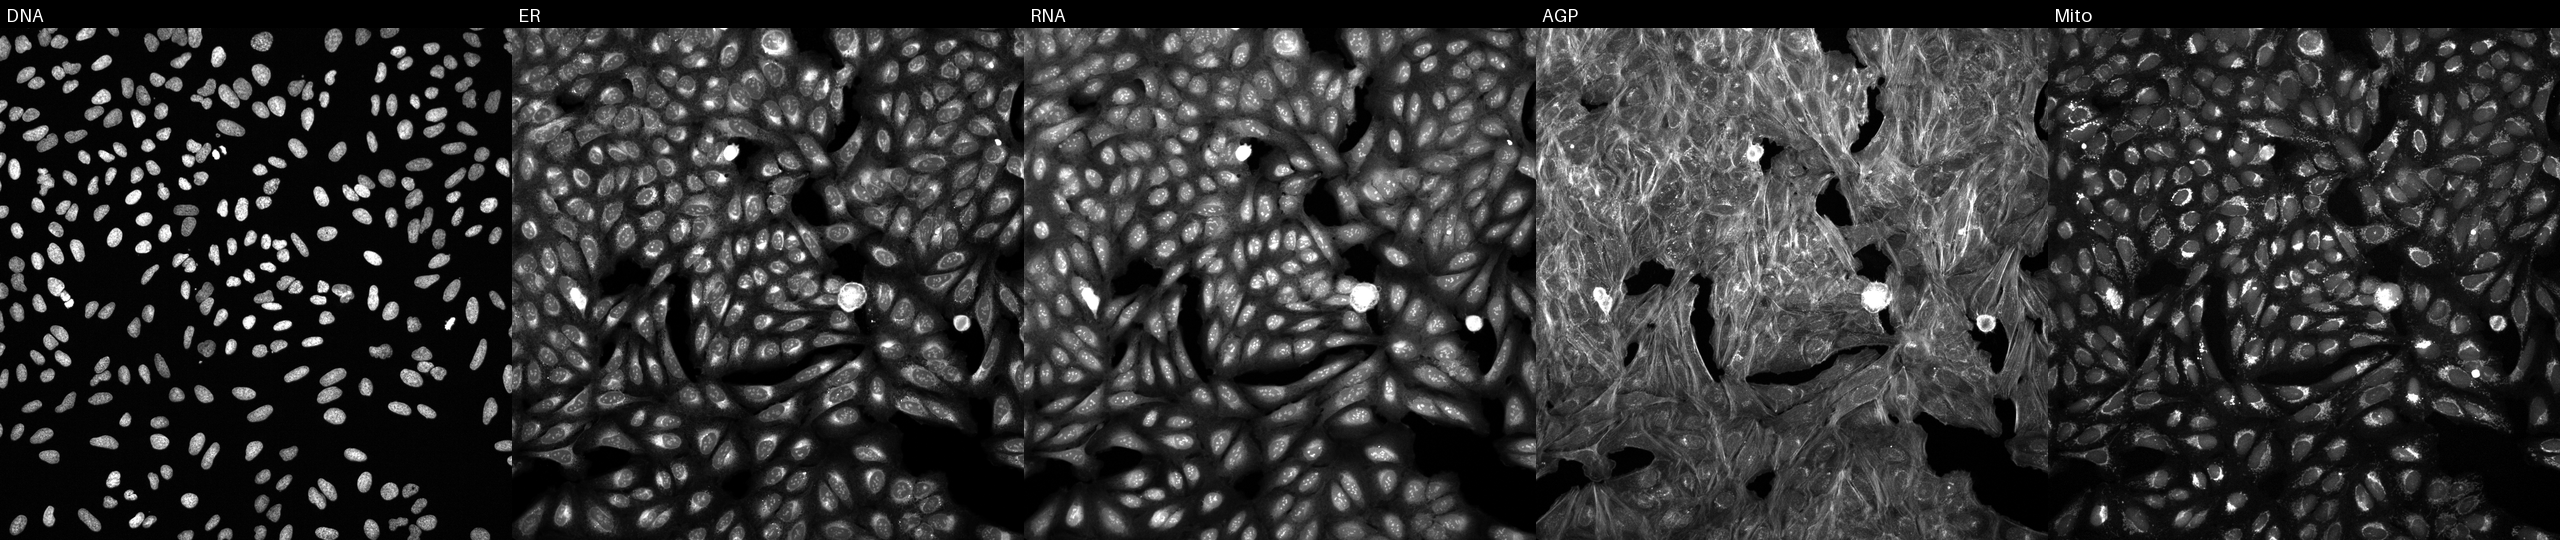
U2OS cells, Cell Painting assay, perturbed with a small-molecule compound (InChIKey WZTQMAIKQOFLMD-UHFFFAOYSA-N) (JUMP id JCP2022_102237). From left to right: DNA, ER, RNA, AGP, and Mito. Each panel is percentile-stretched 16-bit fluorescence.